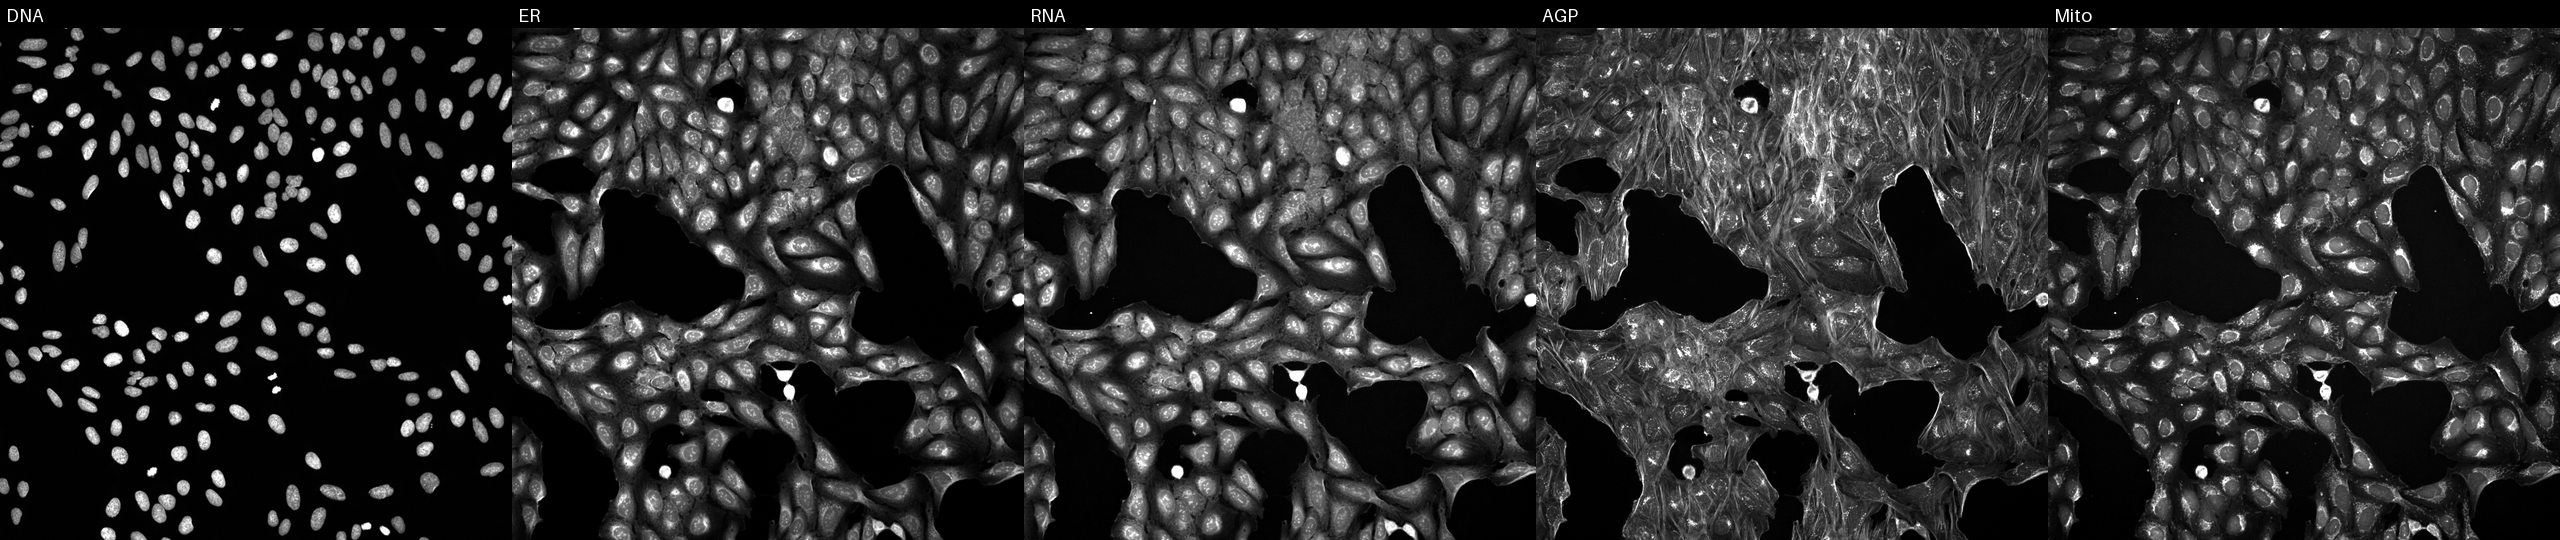
U2OS cells, Cell Painting assay, treated with a small-molecule compound (InChIKey BGVLELSCIHASRV-UHFFFAOYSA-N) (JUMP id JCP2022_006270). The five panels, left to right, show DNA, ER, RNA, AGP, and Mito. Each panel is percentile-stretched 16-bit fluorescence. Source 5, plate ACPJUM032, well F12.